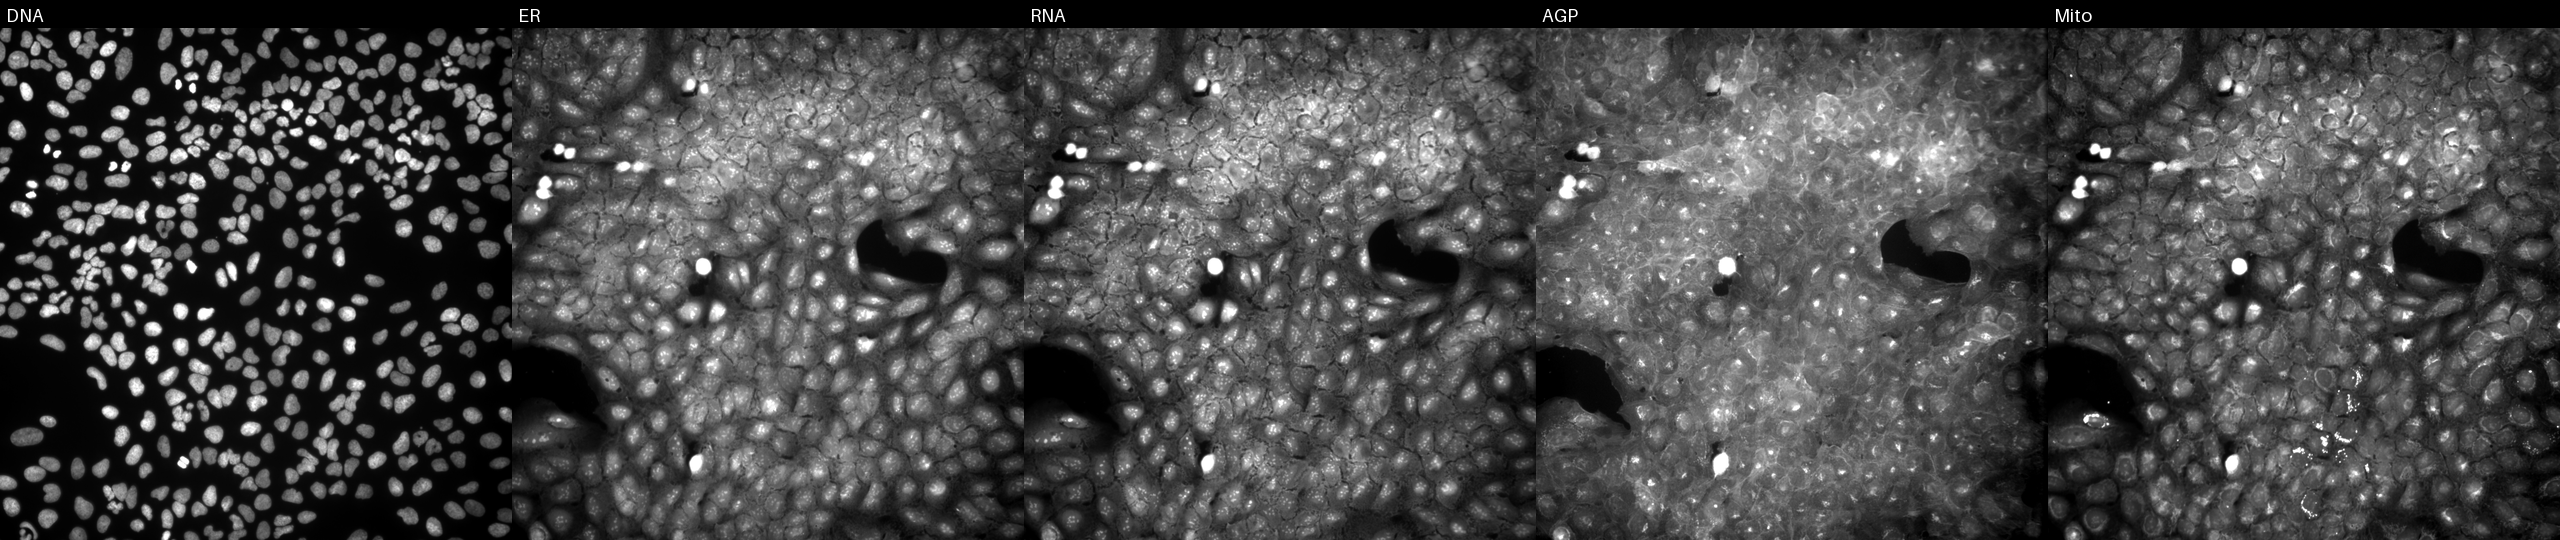
U2OS cells, Cell Painting assay, perturbed with a small-molecule compound (InChIKey UHCZREFKUQAXRH-UHFFFAOYSA-N) [SMILES: O=C(CCSc1nnc2ccccn12)Nc1ccc(F)cc1] (JUMP id JCP2022_089204). Panels show, left to right, DNA, ER, RNA, AGP, and Mito. Each panel is percentile-stretched 16-bit fluorescence.